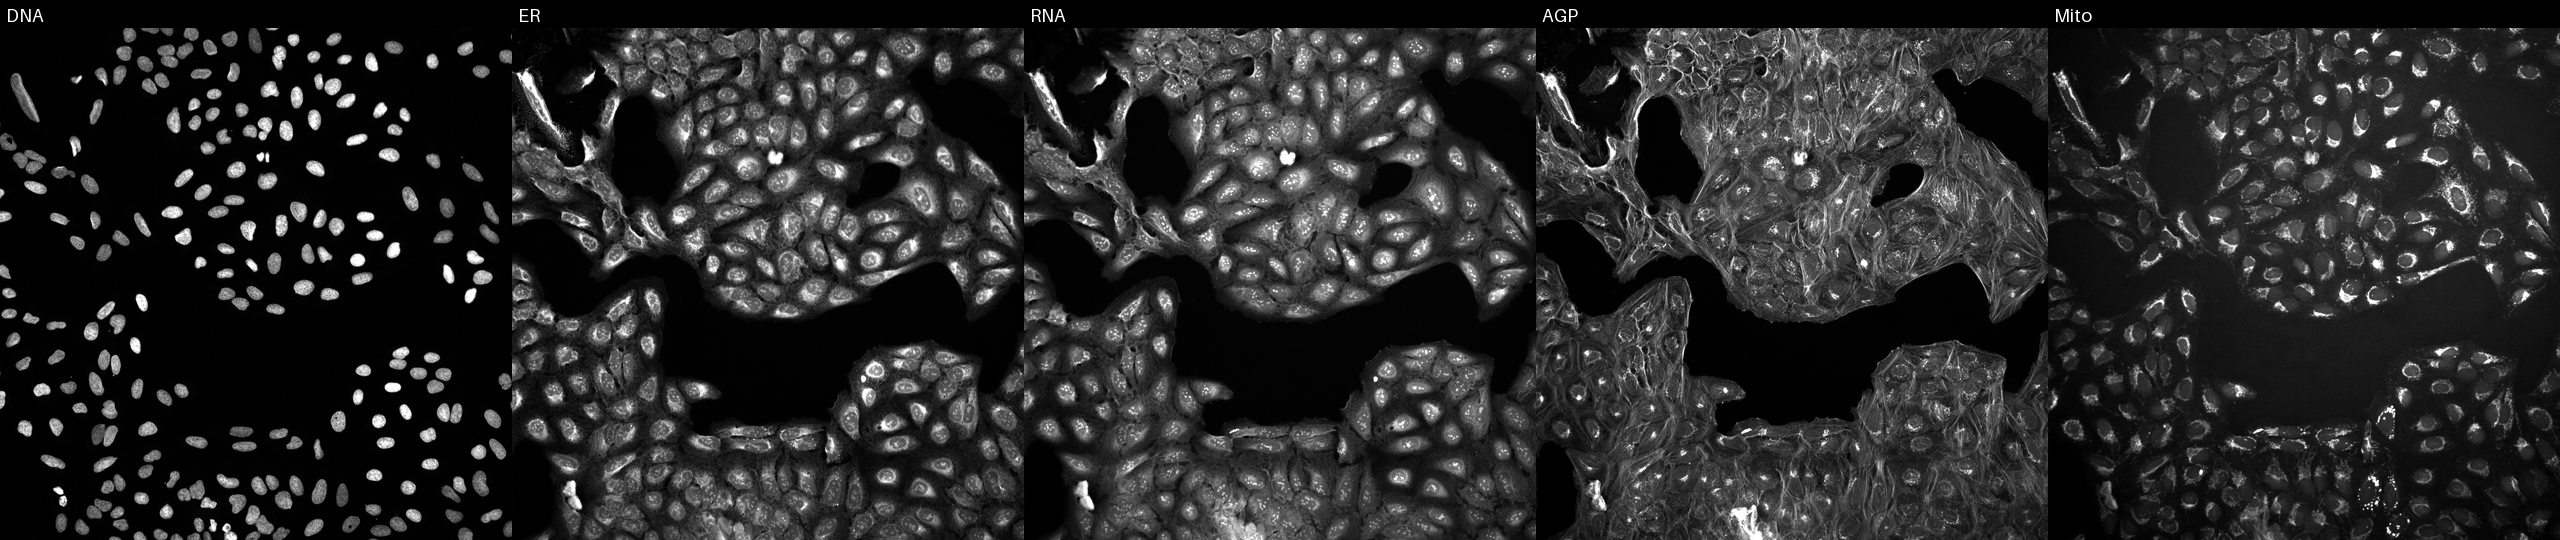
High-content fluorescence microscopy (Cell Painting). Cell line: U2OS. Perturbation: in an empty control well (no perturbation). Panels show, left to right, Hoechst 33342, concanavalin A, SYTO 14, phalloidin and WGA, MitoTracker. Source 10, plate Dest210531-152324, well H06.